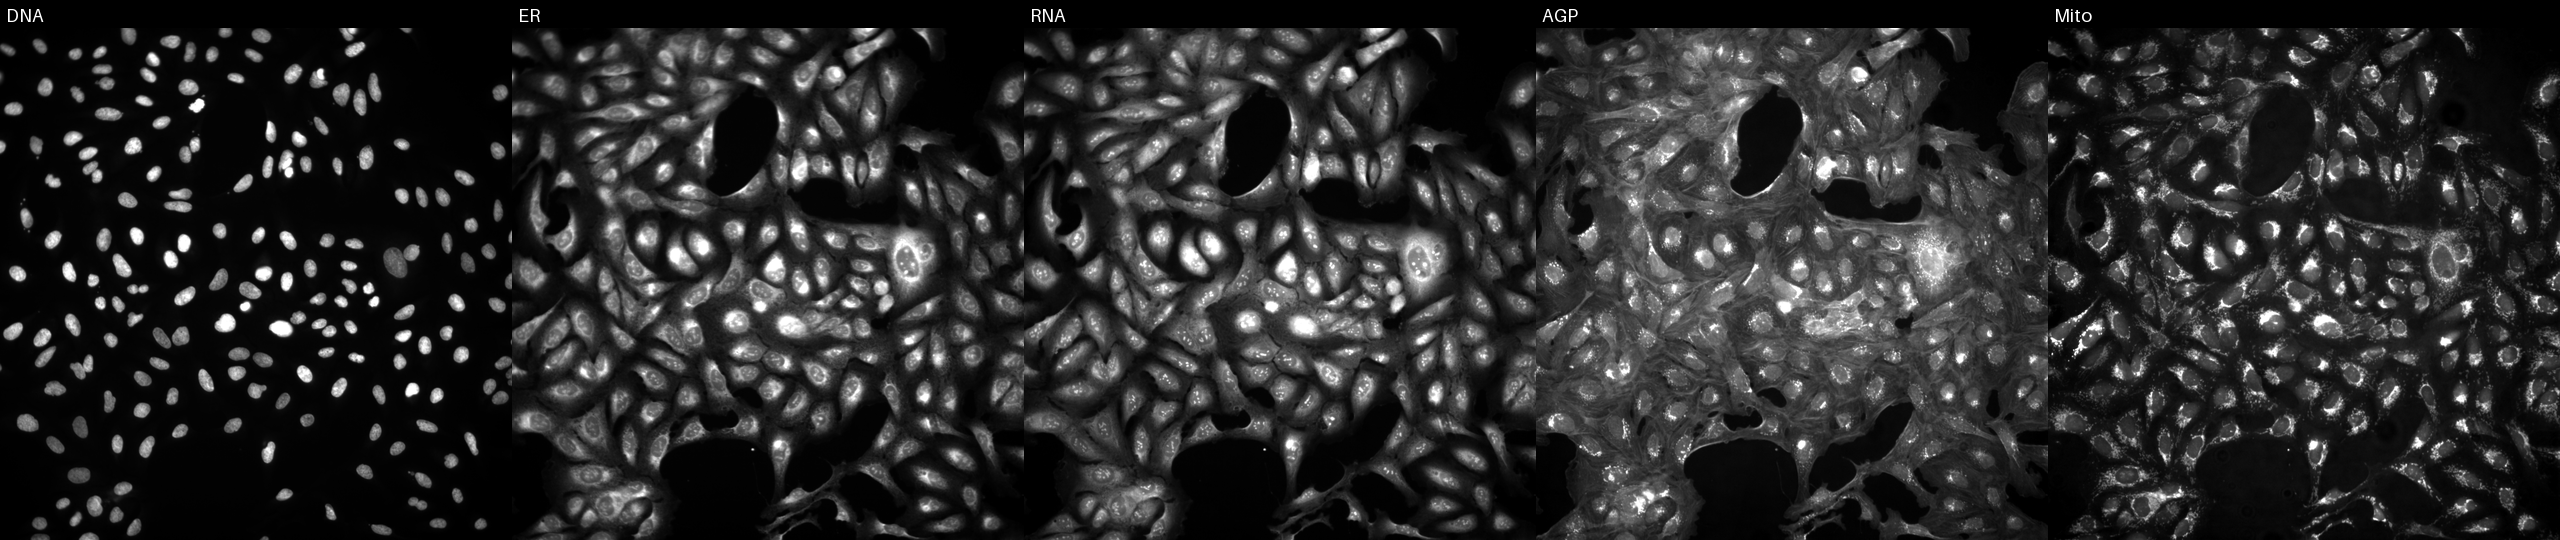
High-content fluorescence microscopy (Cell Painting). Cell line: U2OS. Perturbation: in an empty control well (no perturbation) (JUMP id JCP2022_999999). From left to right: DNA (nuclei); ER (endoplasmic reticulum); RNA (nucleoli and cytoplasmic RNA); AGP (actin cytoskeleton, Golgi, and plasma membrane); Mito (mitochondria). Source 4, plate BR00124793, well P24.